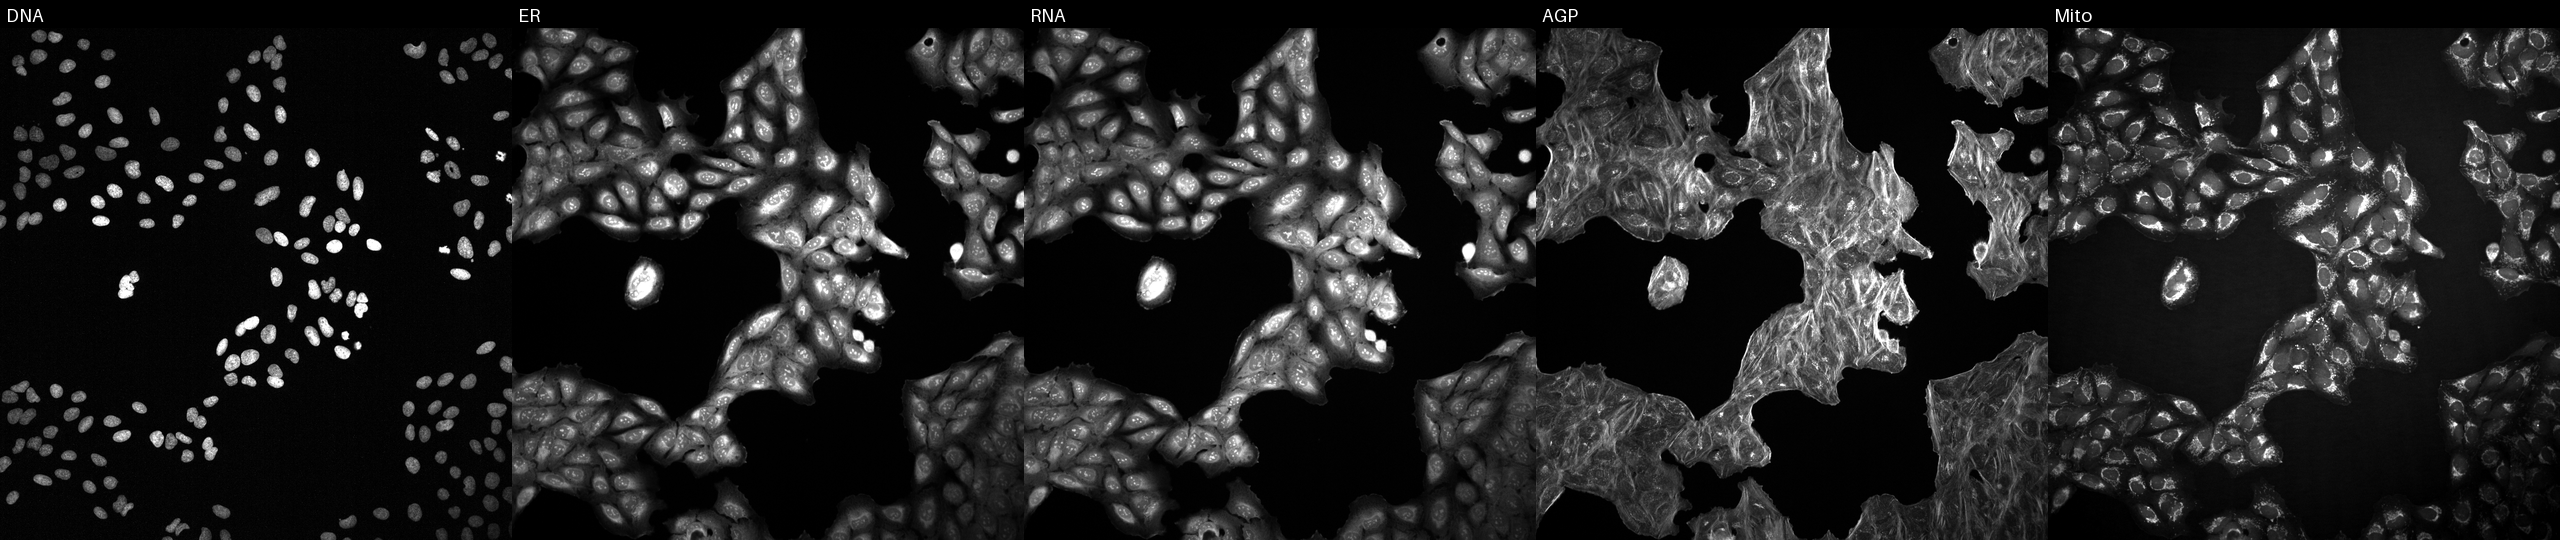
JUMP Cell Painting — COMPOUND plate. U2OS cells exposed to a small-molecule compound (InChIKey KRUOTNCZENFECJ-UHFFFAOYSA-N) (JUMP id JCP2022_046598). Panels show, left to right, Hoechst 33342, concanavalin A, SYTO 14, phalloidin and WGA, MitoTracker.